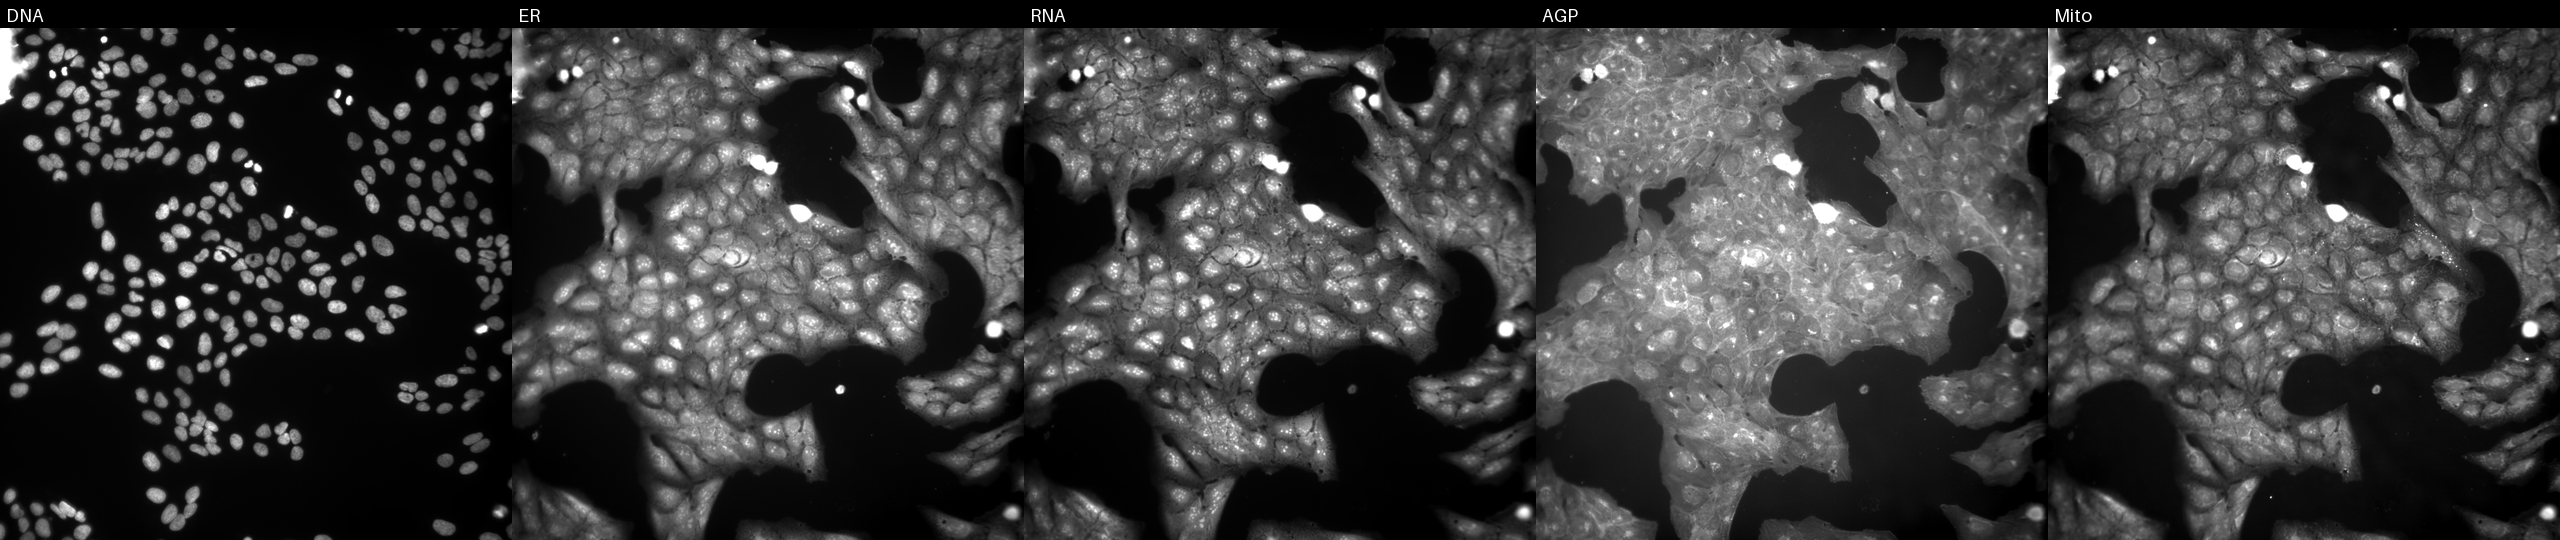
Channels (left→right): Hoechst 33342, concanavalin A, SYTO 14, phalloidin and WGA, MitoTracker. U2OS osteosarcoma cells perturbed with a small-molecule compound (InChIKey UANBPNLCEURUTH-UHFFFAOYSA-N) [SMILES: CCOc1ccc(-c2nc3cc(N)ccc3o2)cc1] (JUMP id JCP2022_087961). Cell Painting assay, JUMP-CP dataset.